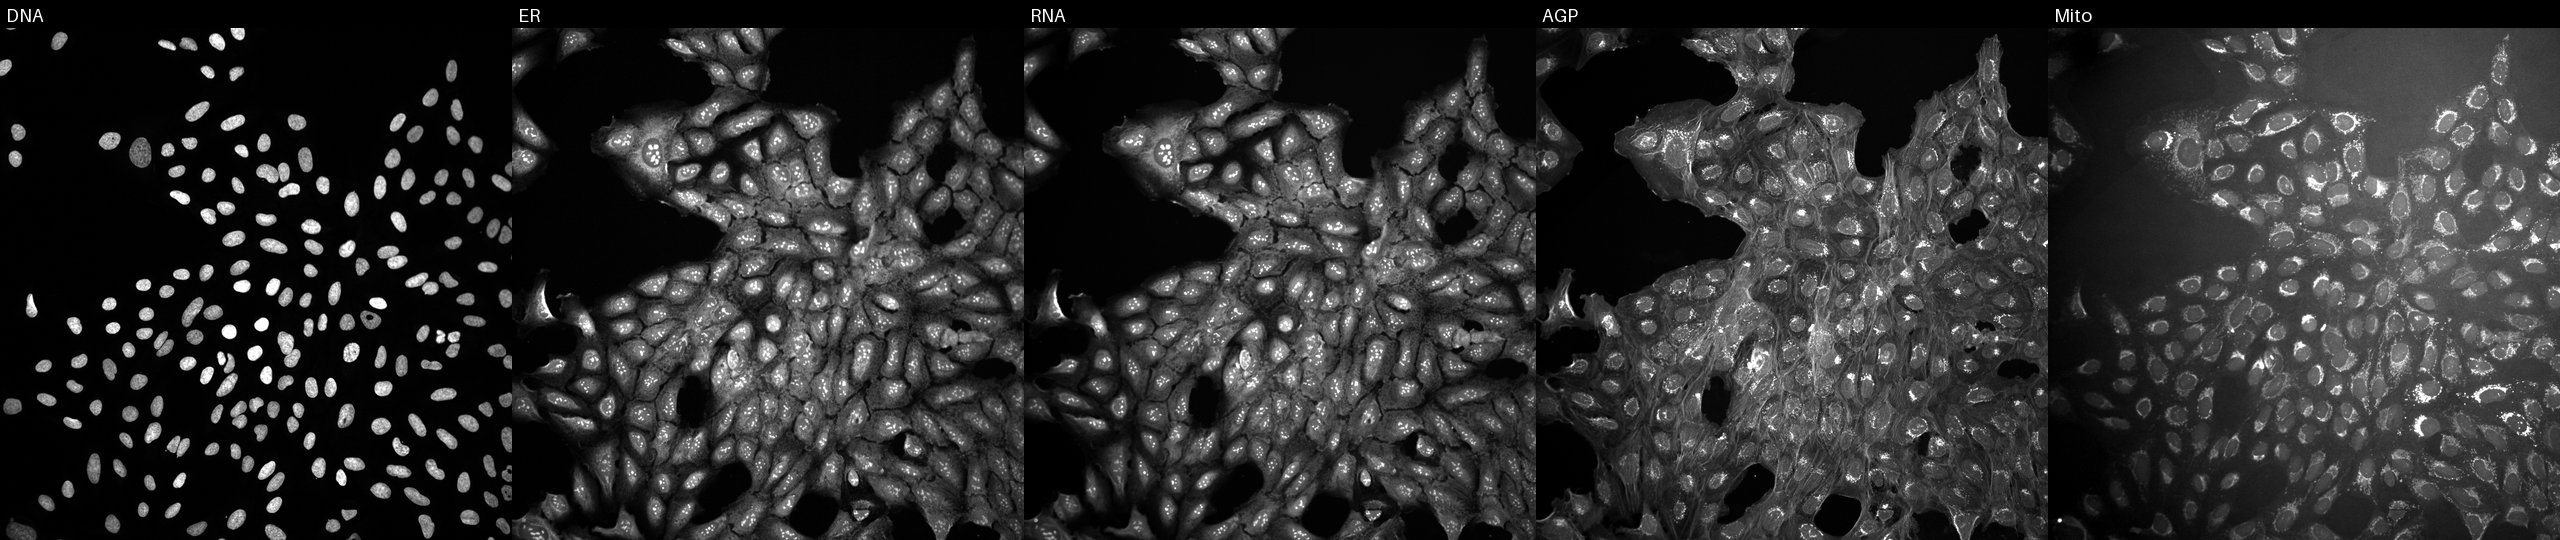
Five-channel Cell Painting image of U2OS cells untreated (empty-well control). Channels (left→right): Hoechst 33342, concanavalin A, SYTO 14, phalloidin and WGA, MitoTracker.